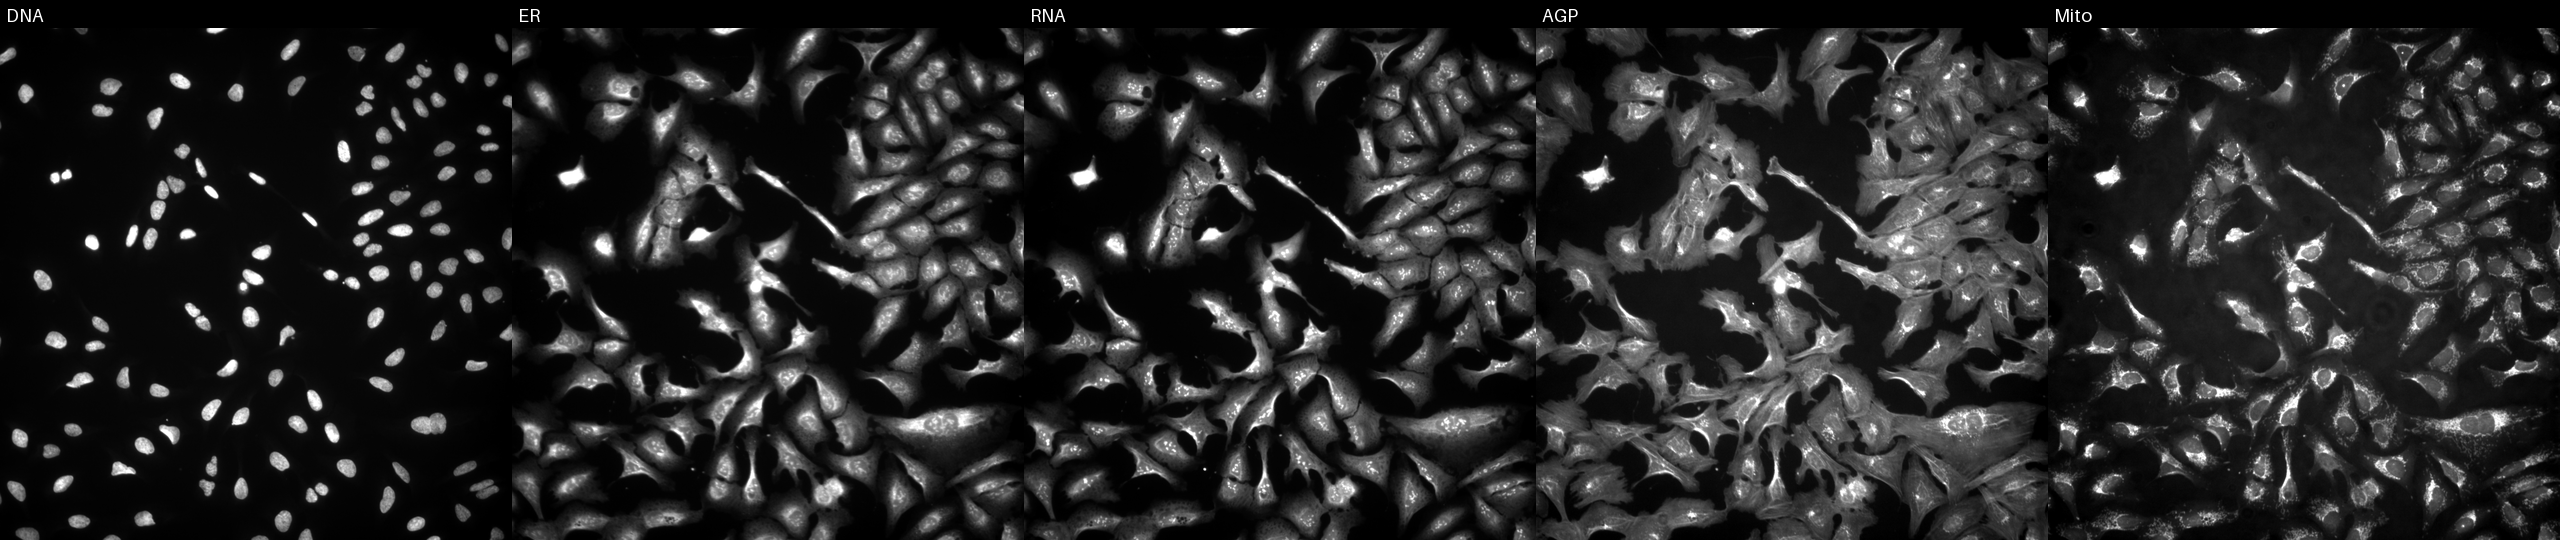
Five-channel Cell Painting image of U2OS cells overexpressing GNA11 via ORF transduction (JUMP id JCP2022_910112). The five panels, left to right, show DNA (nuclei); ER (endoplasmic reticulum); RNA (nucleoli and cytoplasmic RNA); AGP (actin cytoskeleton, Golgi, and plasma membrane); Mito (mitochondria).